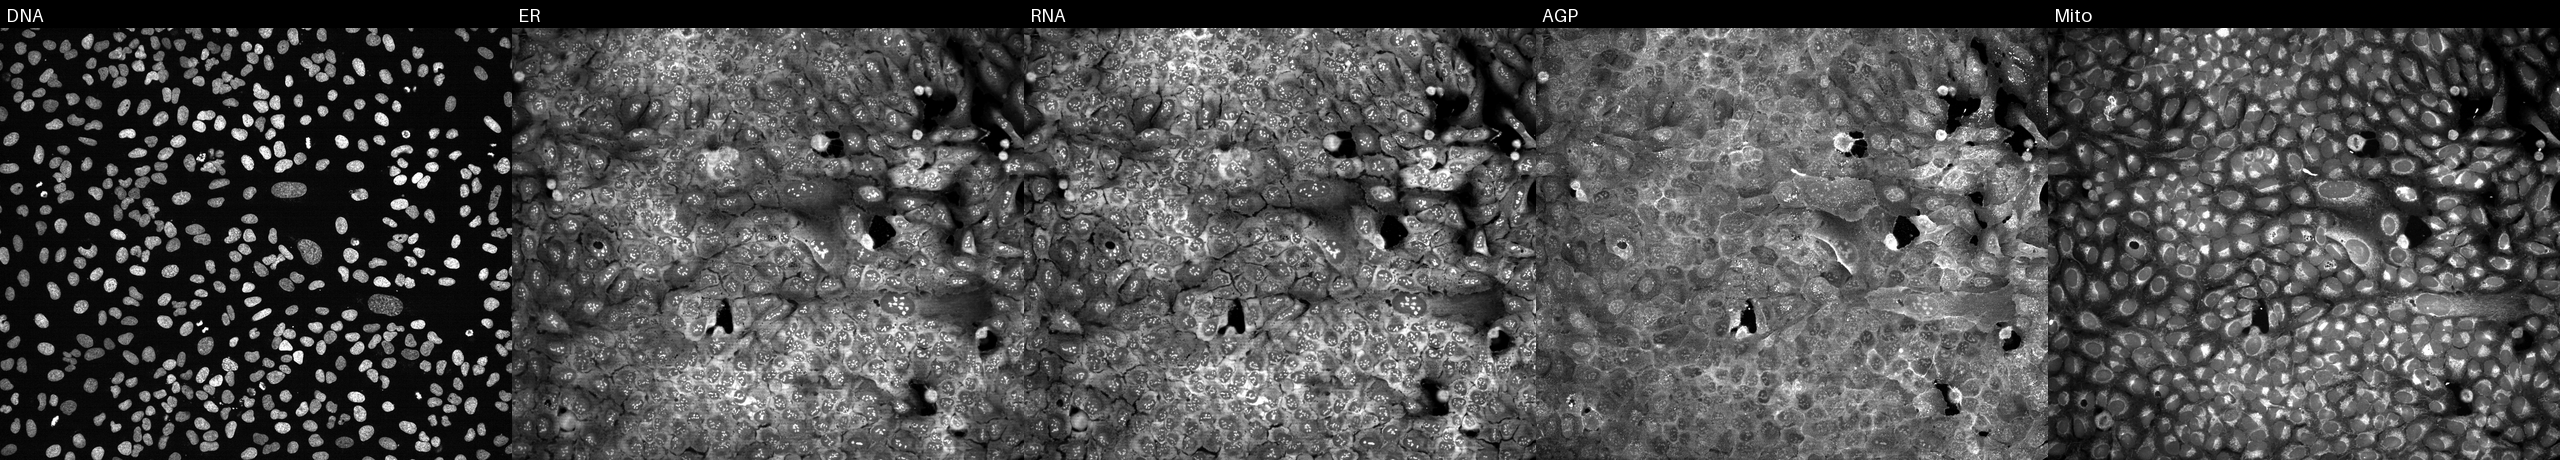
U2OS cells, Cell Painting assay, with GUCY1B3 knocked out by CRISPR. The five panels, left to right, show DNA (nuclei); ER (endoplasmic reticulum); RNA (nucleoli and cytoplasmic RNA); AGP (actin cytoskeleton, Golgi, and plasma membrane); Mito (mitochondria). Each panel is percentile-stretched 16-bit fluorescence. Source 13, plate CP-CC9-R5-01, well G10.